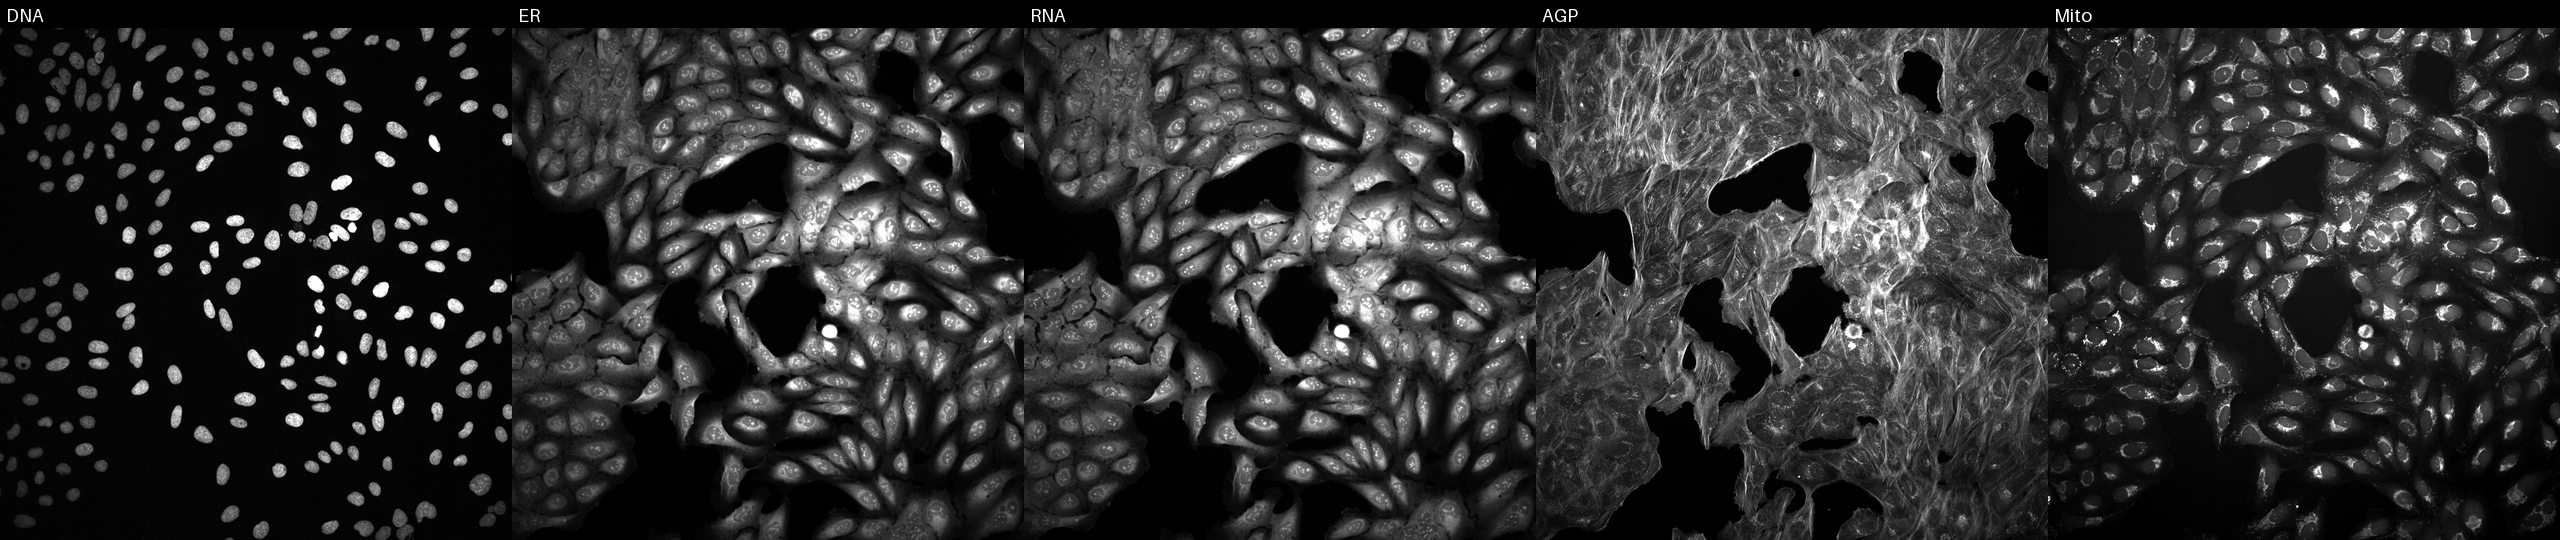
JUMP Cell Painting — TARGET2 plate. U2OS cells perturbed with a small-molecule compound (InChIKey ZRALSGWEFCBTJO-UHFFFAOYSA-N) (JUMP id JCP2022_115134). Panels show, left to right, Hoechst 33342, concanavalin A, SYTO 14, phalloidin and WGA, MitoTracker. Source 2, plate 1053597936, well I05.